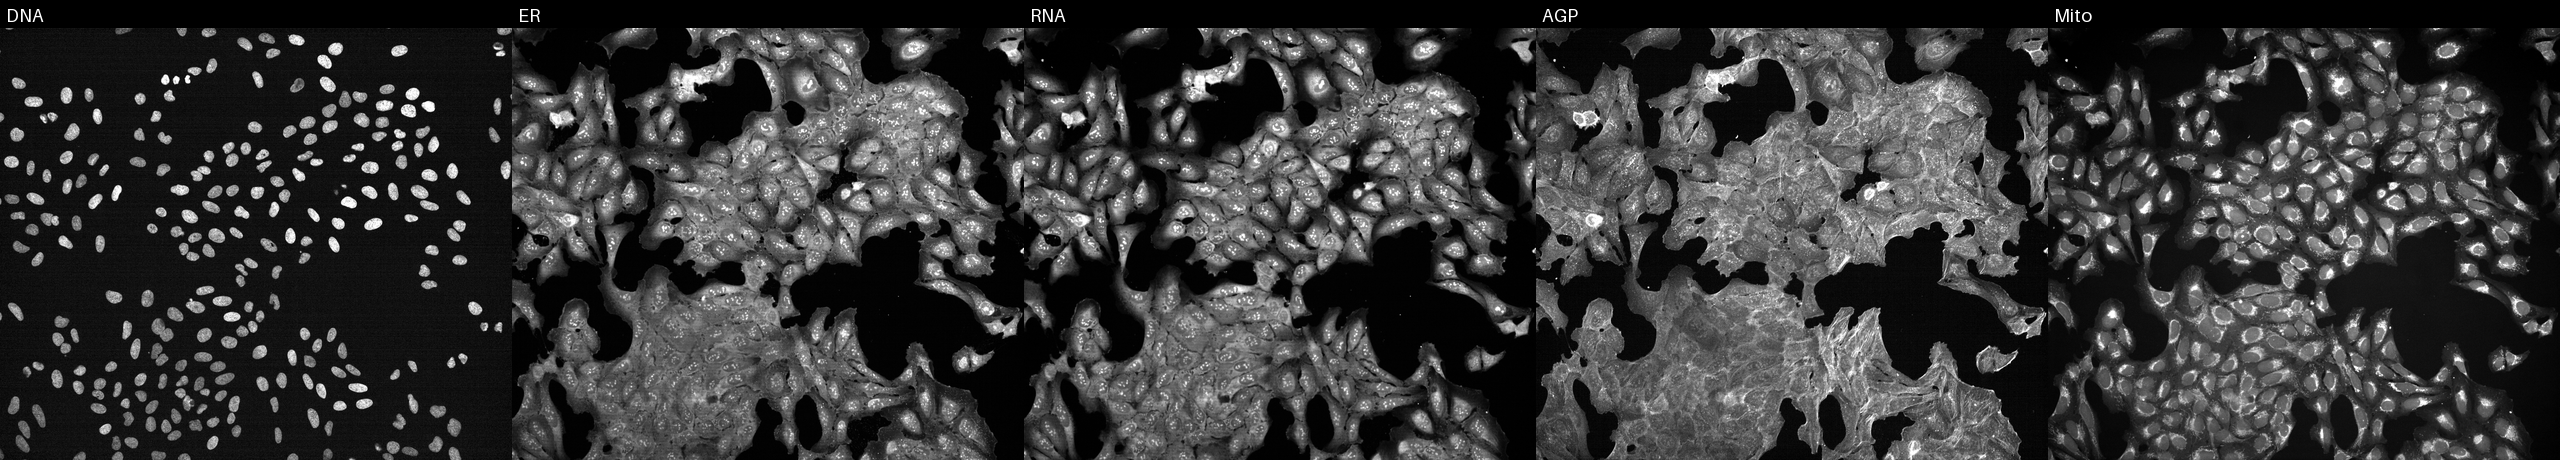
The five panels, left to right, show DNA, ER, RNA, AGP, and Mito. U2OS osteosarcoma cells treated with a small-molecule compound (InChIKey NOIIUHRQUVNIDD-UHFFFAOYSA-N) (JUMP id JCP2022_060311). Cell Painting assay, JUMP-CP dataset.